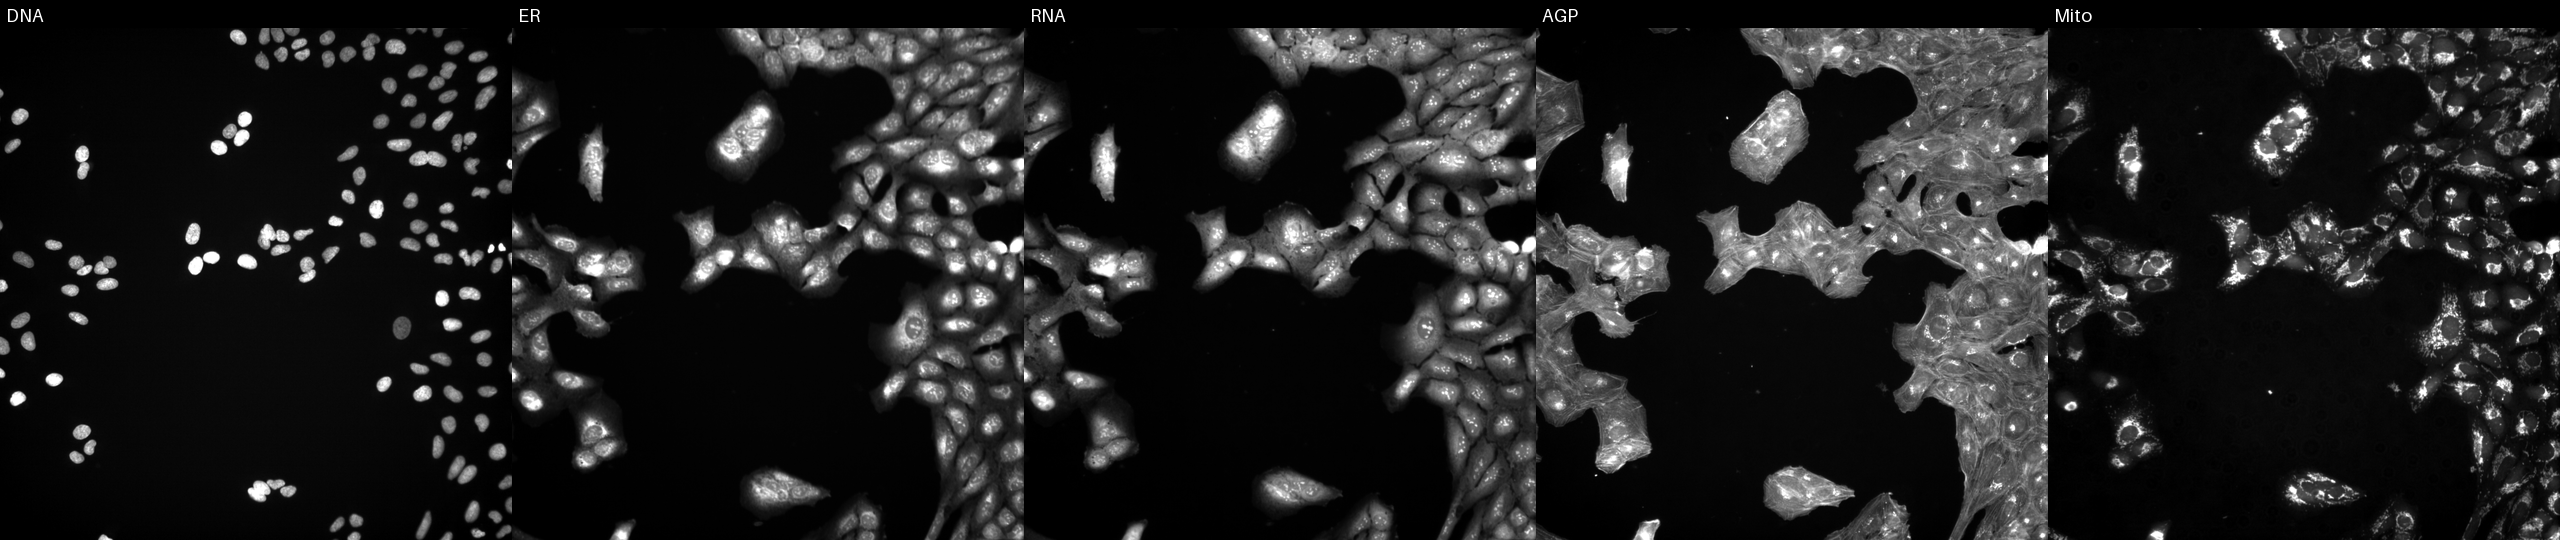
The five panels, left to right, show Hoechst 33342, concanavalin A, SYTO 14, phalloidin and WGA, MitoTracker. U2OS osteosarcoma cells perturbed with a small-molecule compound (JUMP id JCP2022_009419). Cell Painting assay, JUMP-CP dataset. Source 3, plate JCPQC051, well O03.